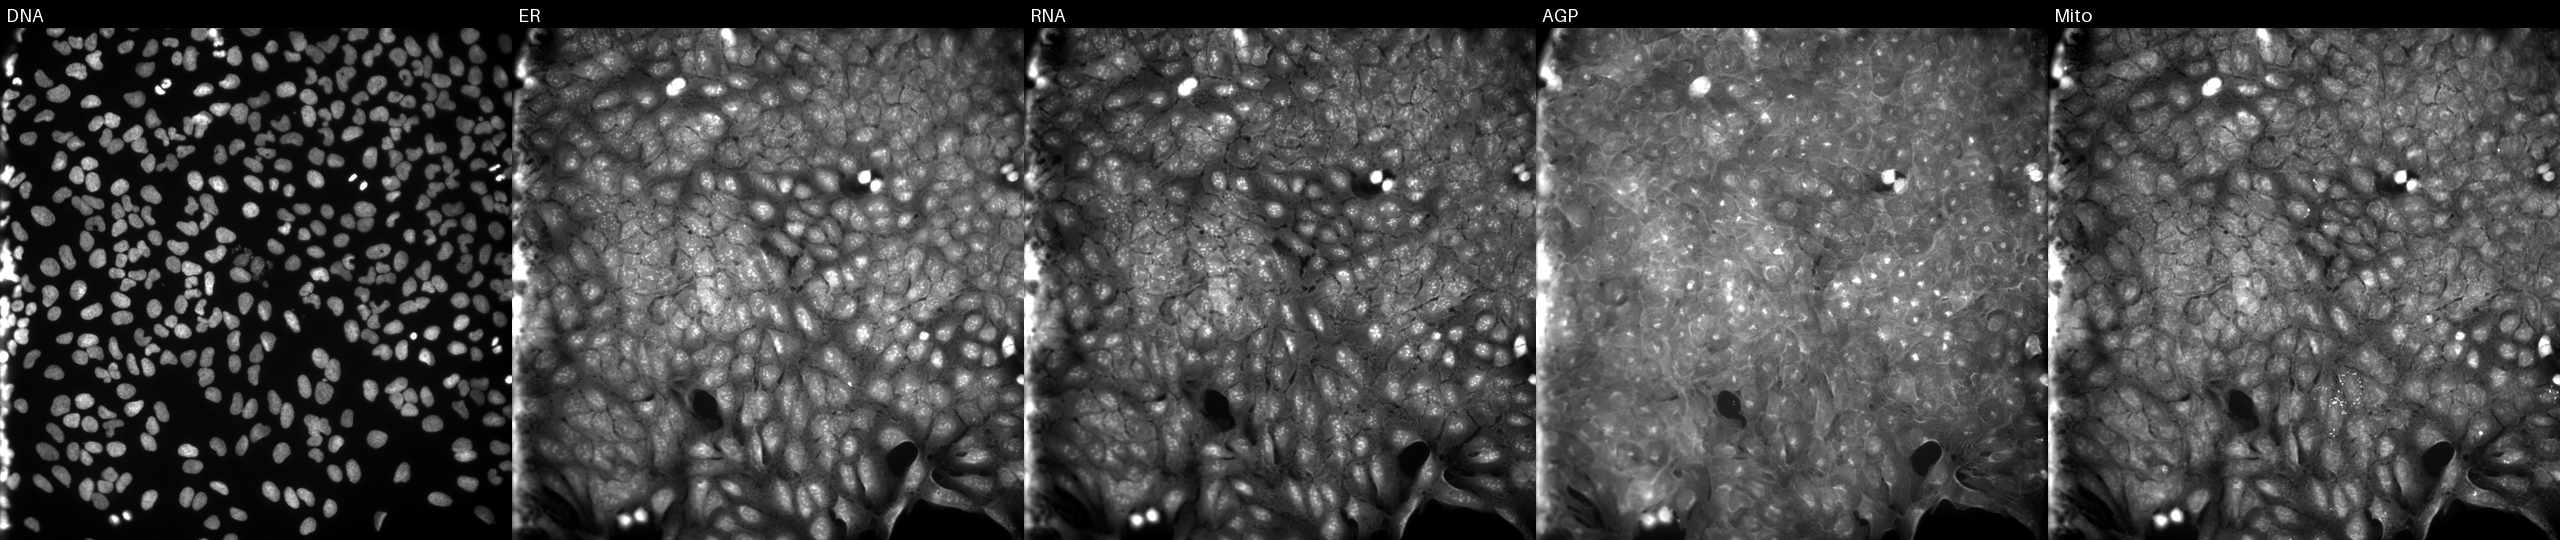
Panels show, left to right, DNA (nuclei); ER (endoplasmic reticulum); RNA (nucleoli and cytoplasmic RNA); AGP (actin cytoskeleton, Golgi, and plasma membrane); Mito (mitochondria). U2OS osteosarcoma cells treated with a small-molecule compound (InChIKey QKIPXSPXLPYYIO-UHFFFAOYSA-N). Cell Painting assay, JUMP-CP dataset.